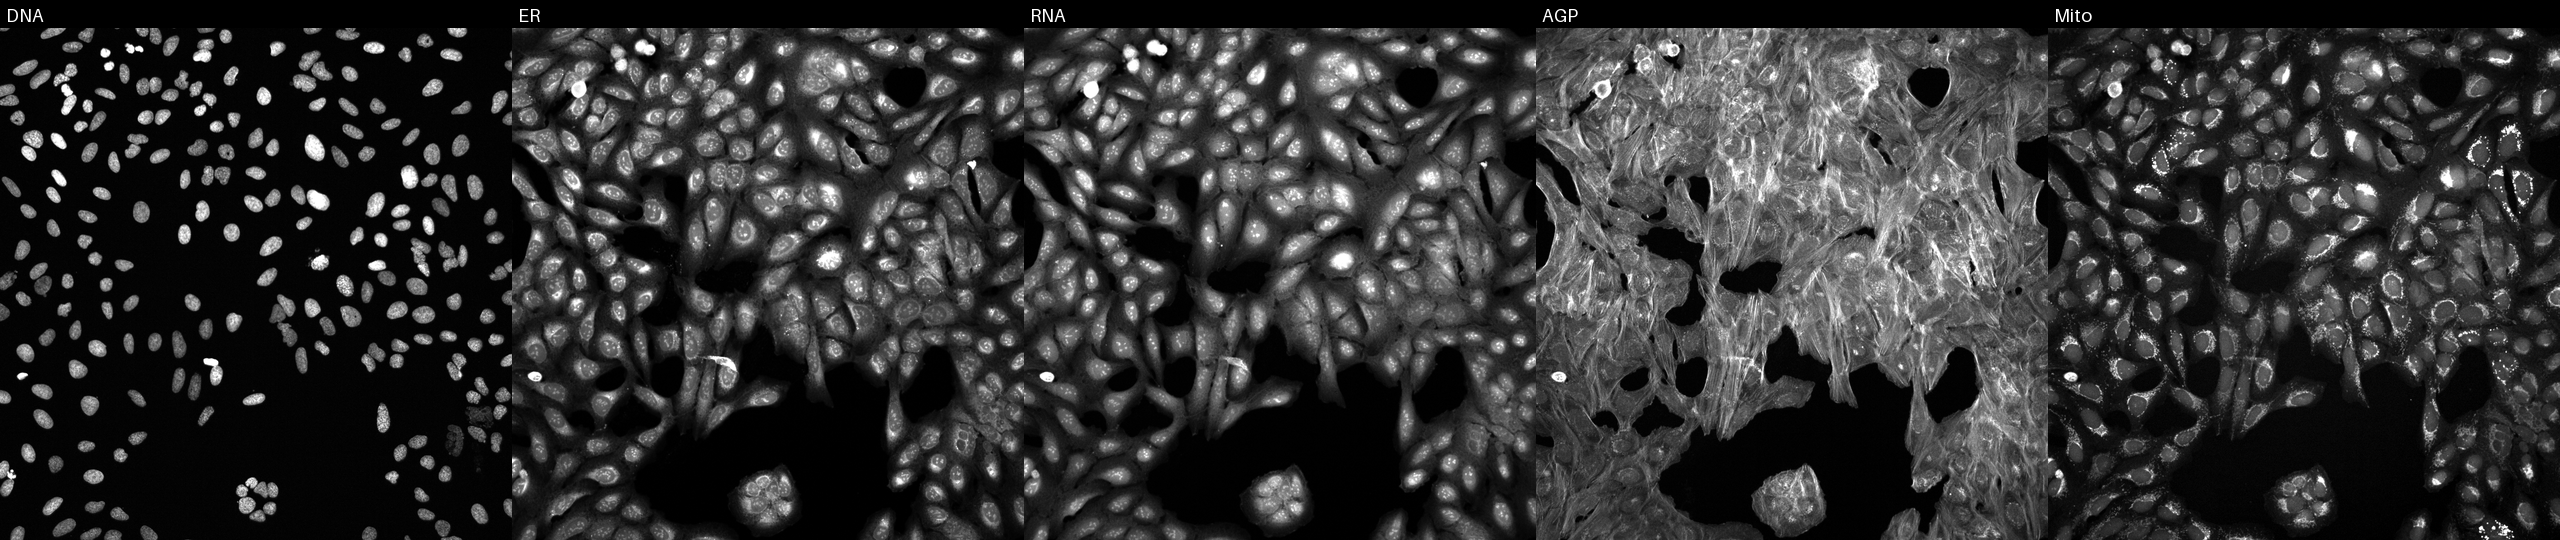
JUMP Cell Painting — TARGET2 plate. U2OS cells treated with a small-molecule compound (InChIKey JDKKNQACNITFEA-UHFFFAOYSA-N) (JUMP id JCP2022_039047). From left to right: Hoechst 33342, concanavalin A, SYTO 14, phalloidin and WGA, MitoTracker.